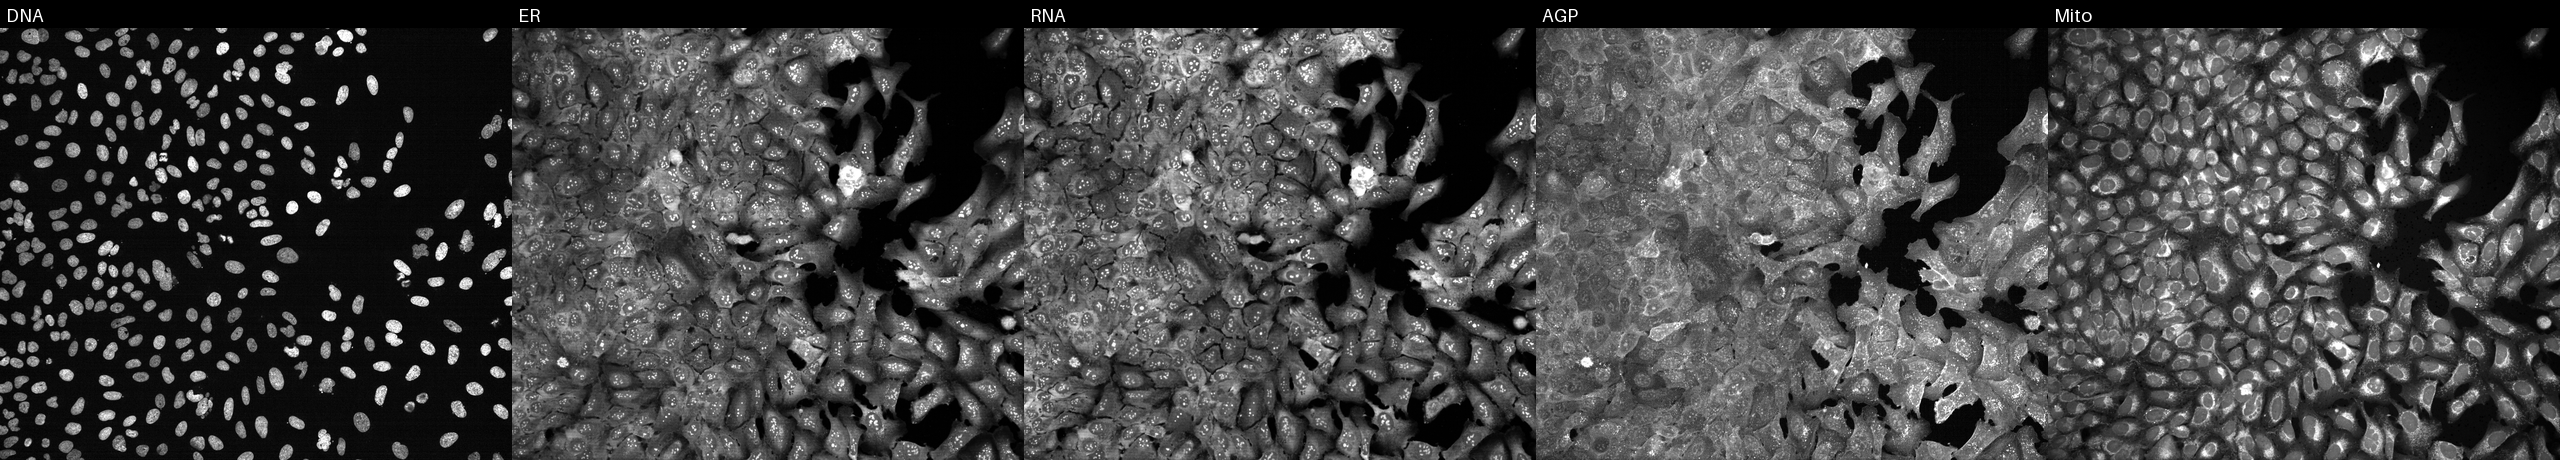
Panels show, left to right, Hoechst 33342, concanavalin A, SYTO 14, phalloidin and WGA, MitoTracker. U2OS osteosarcoma cells following CRISPR knockout of SLC5A11 (JUMP id JCP2022_806557). Cell Painting assay, JUMP-CP dataset. Source 13, plate CP-CC9-R5-01, well L08.